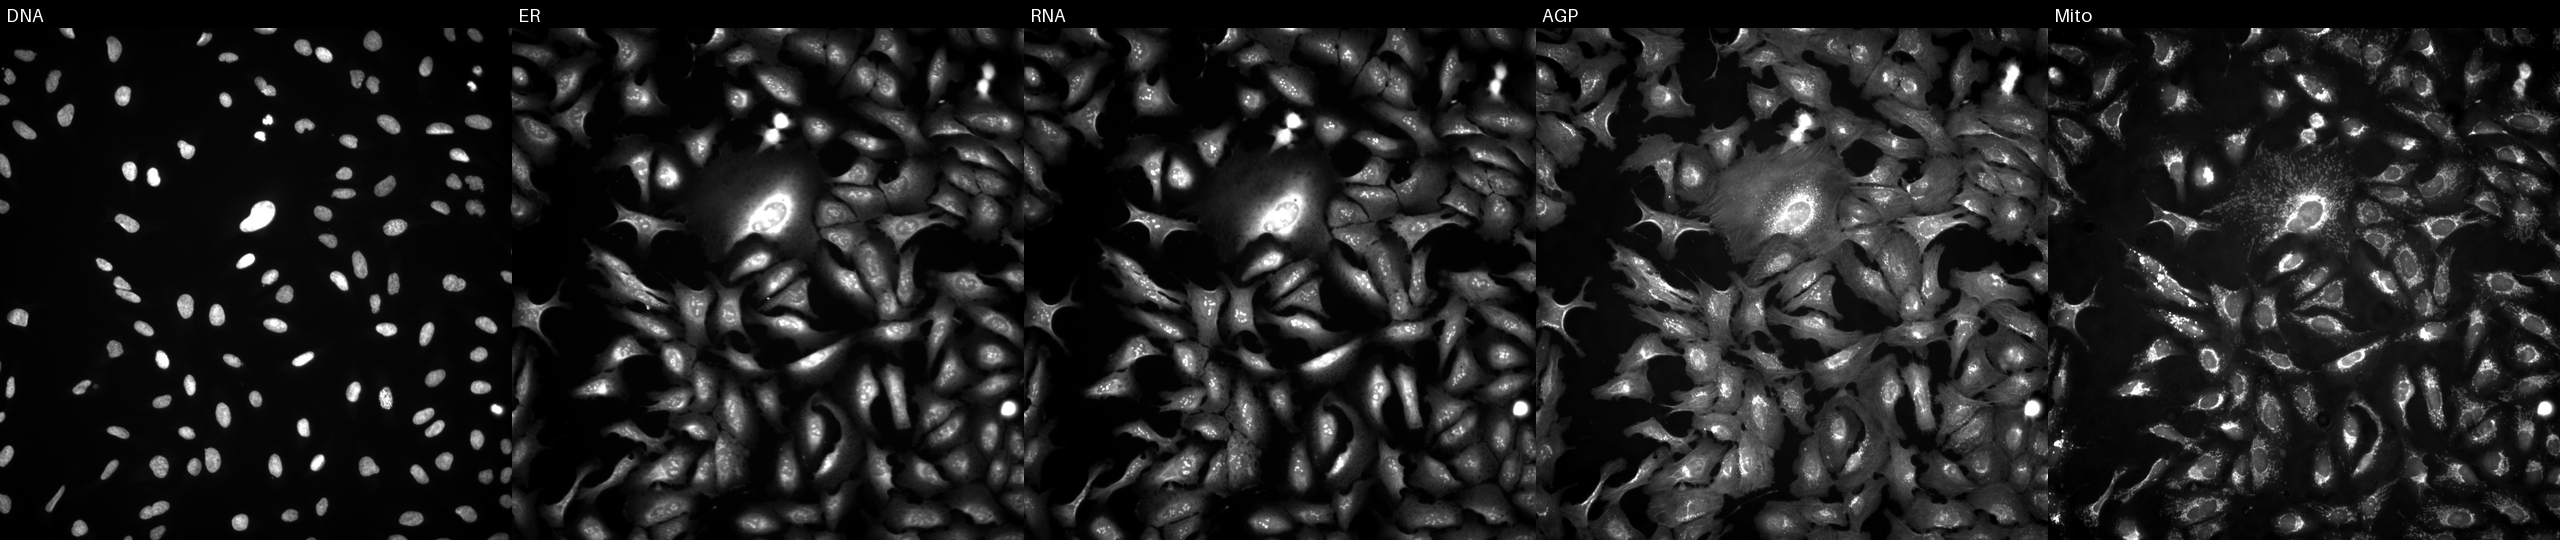
Five-channel Cell Painting image of U2OS cells overexpressing CDK17 via ORF transduction (JUMP id JCP2022_901082). From left to right: Hoechst 33342, concanavalin A, SYTO 14, phalloidin and WGA, MitoTracker. Source 4, plate BR00124787, well P11.